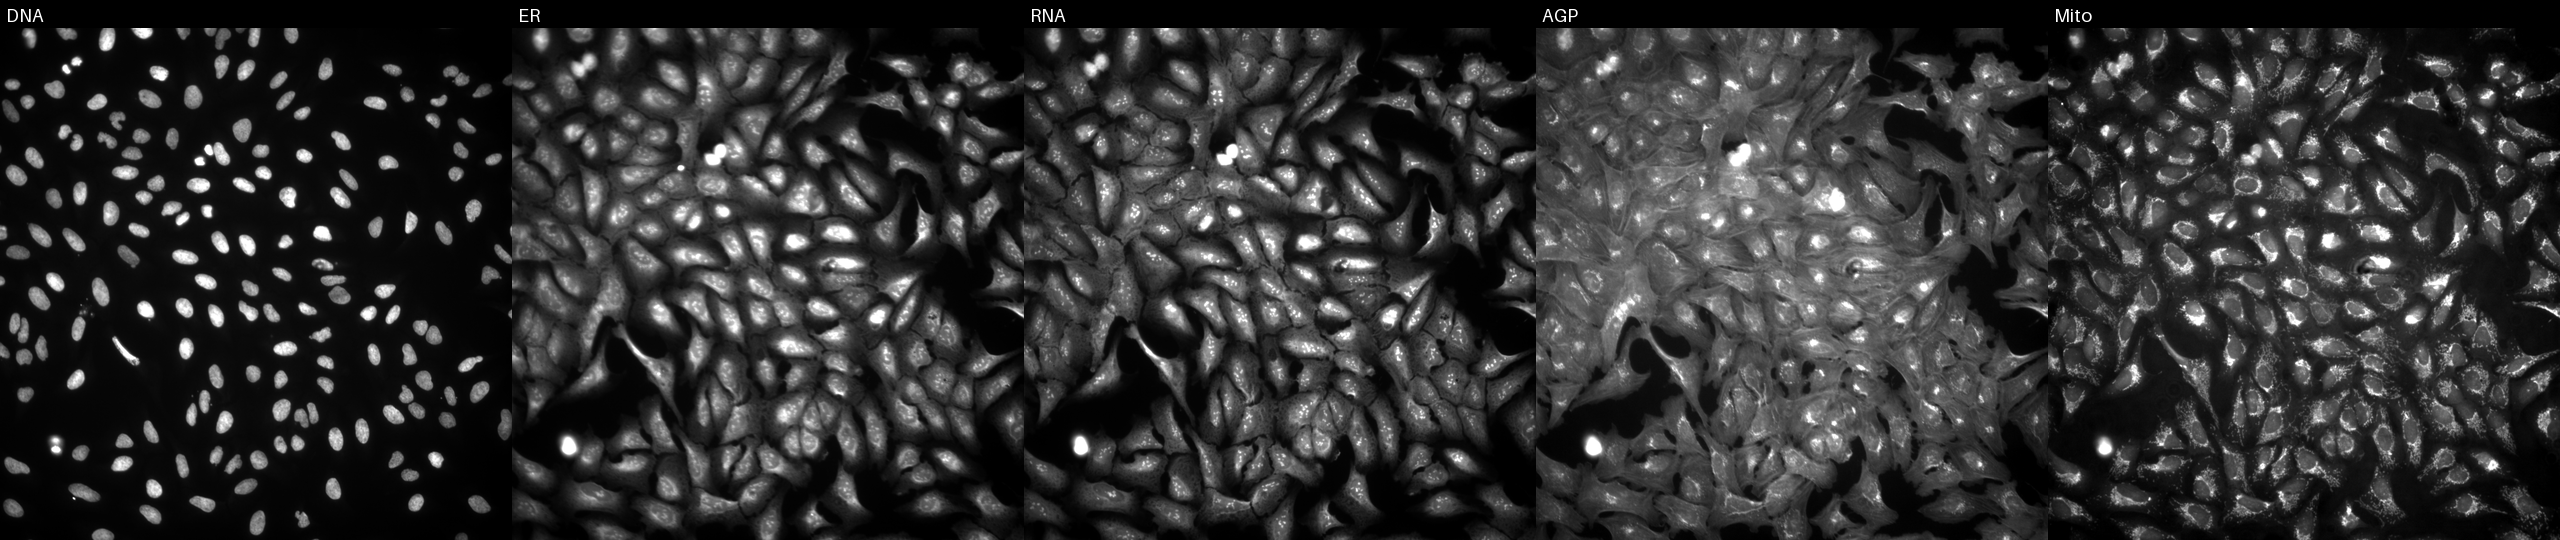
Panels show, left to right, DNA (nuclei); ER (endoplasmic reticulum); RNA (nucleoli and cytoplasmic RNA); AGP (actin cytoskeleton, Golgi, and plasma membrane); Mito (mitochondria). U2OS osteosarcoma cells untreated (empty-well control) (JUMP id JCP2022_999999). Cell Painting assay, JUMP-CP dataset.